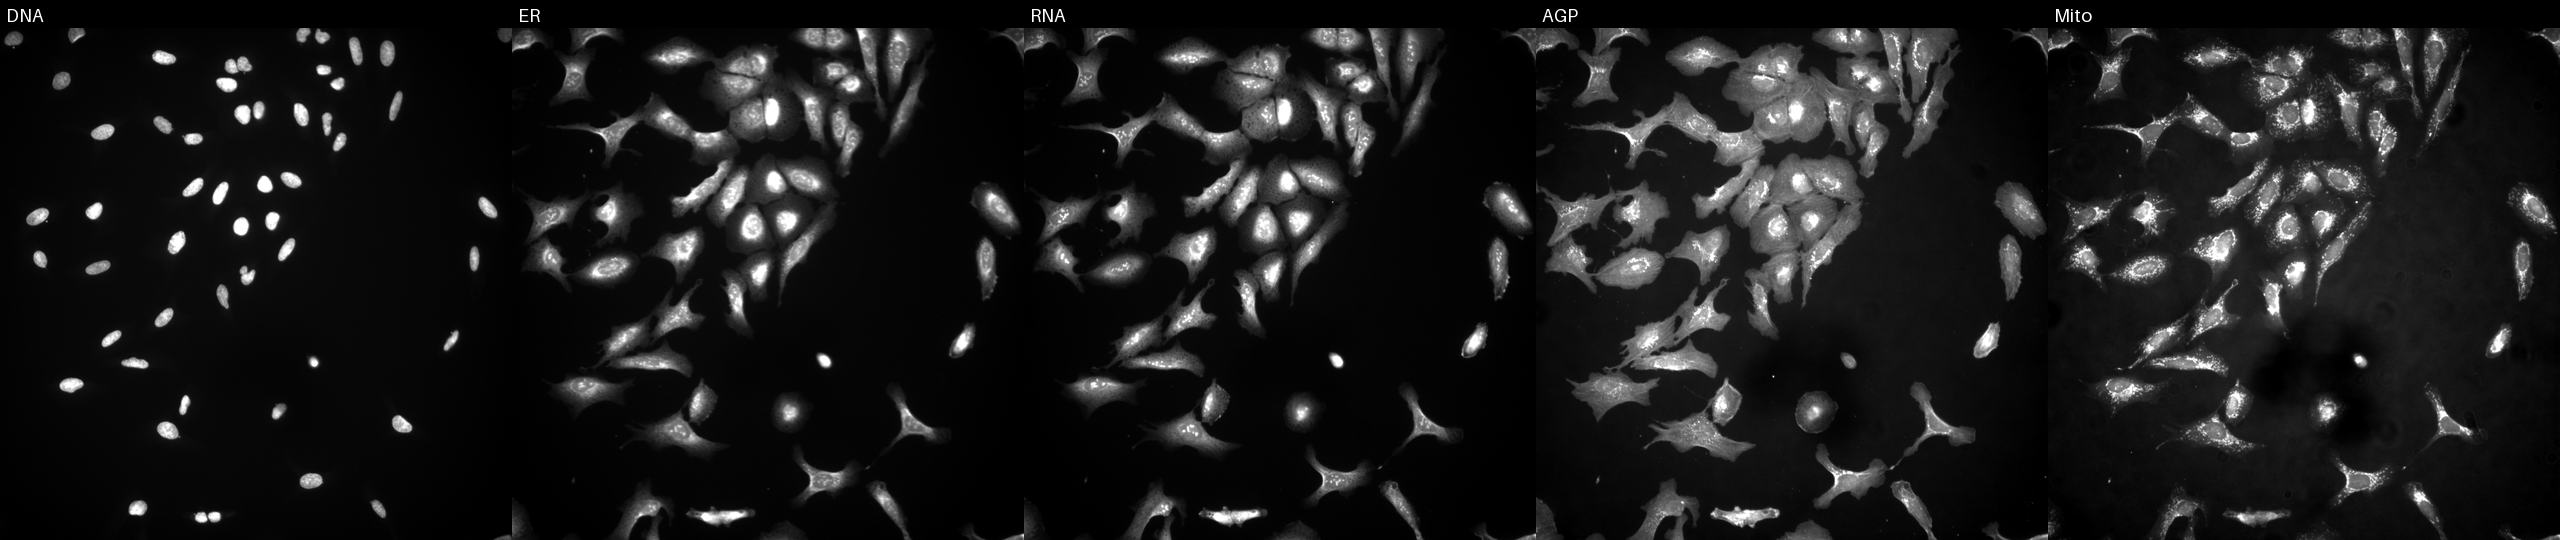
Five-channel Cell Painting image of U2OS cells transduced with an ORF construct for FAM71E1. Channels (left→right): DNA, ER, RNA, AGP, and Mito.